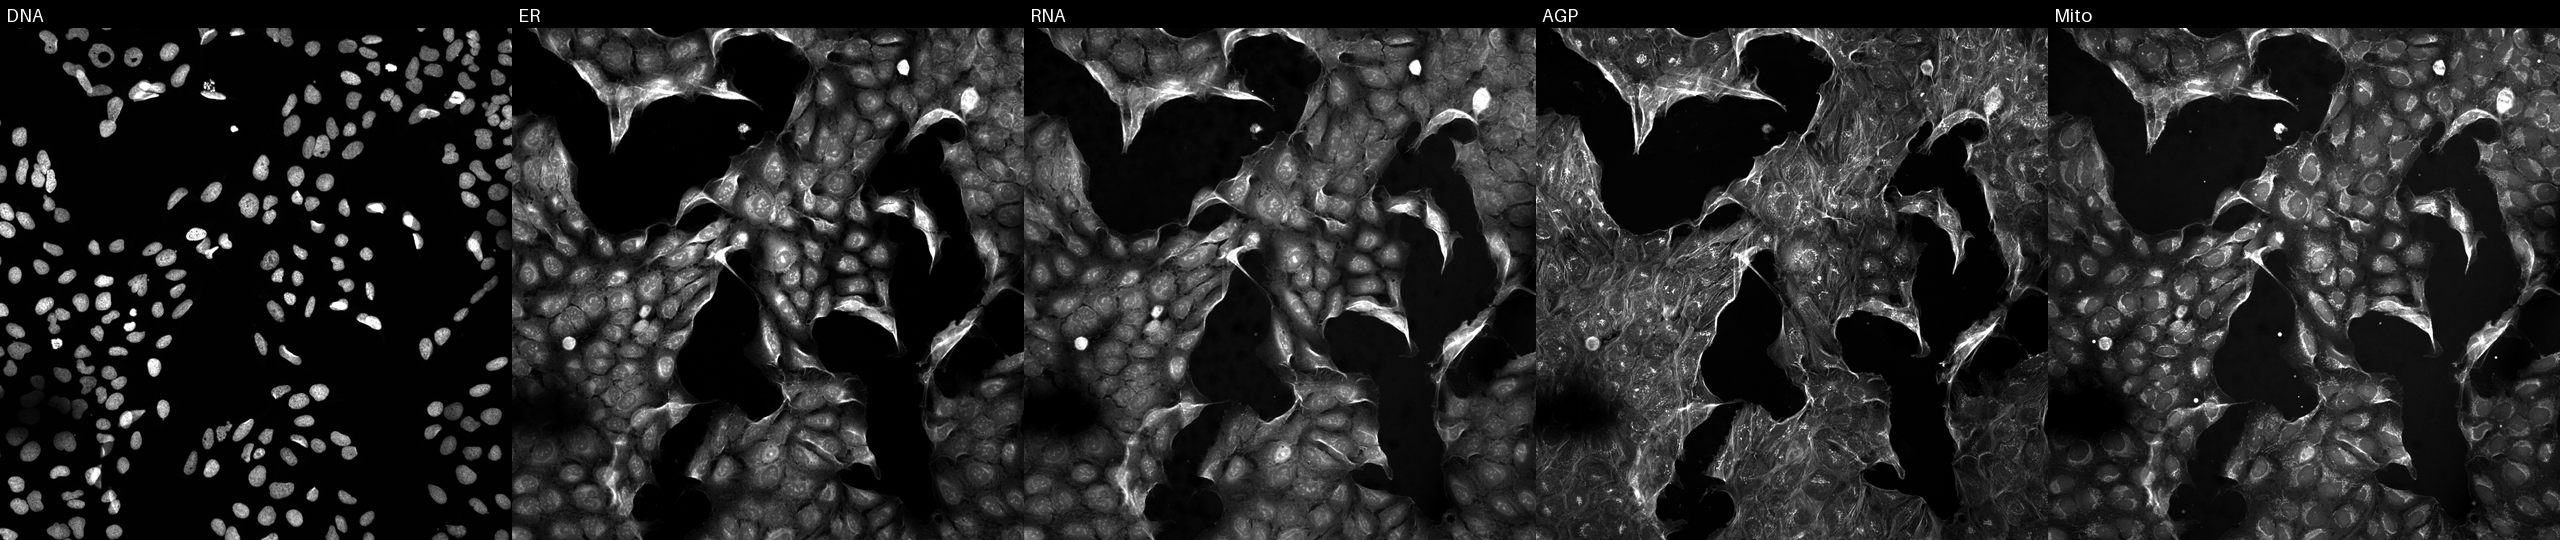
The five panels, left to right, show DNA, ER, RNA, AGP, and Mito. U2OS osteosarcoma cells treated with a small-molecule compound (InChIKey OAVGBZOFDPFGPJ-UHFFFAOYSA-N). Cell Painting assay, JUMP-CP dataset. Source 5, plate ACPJUM051, well N03.